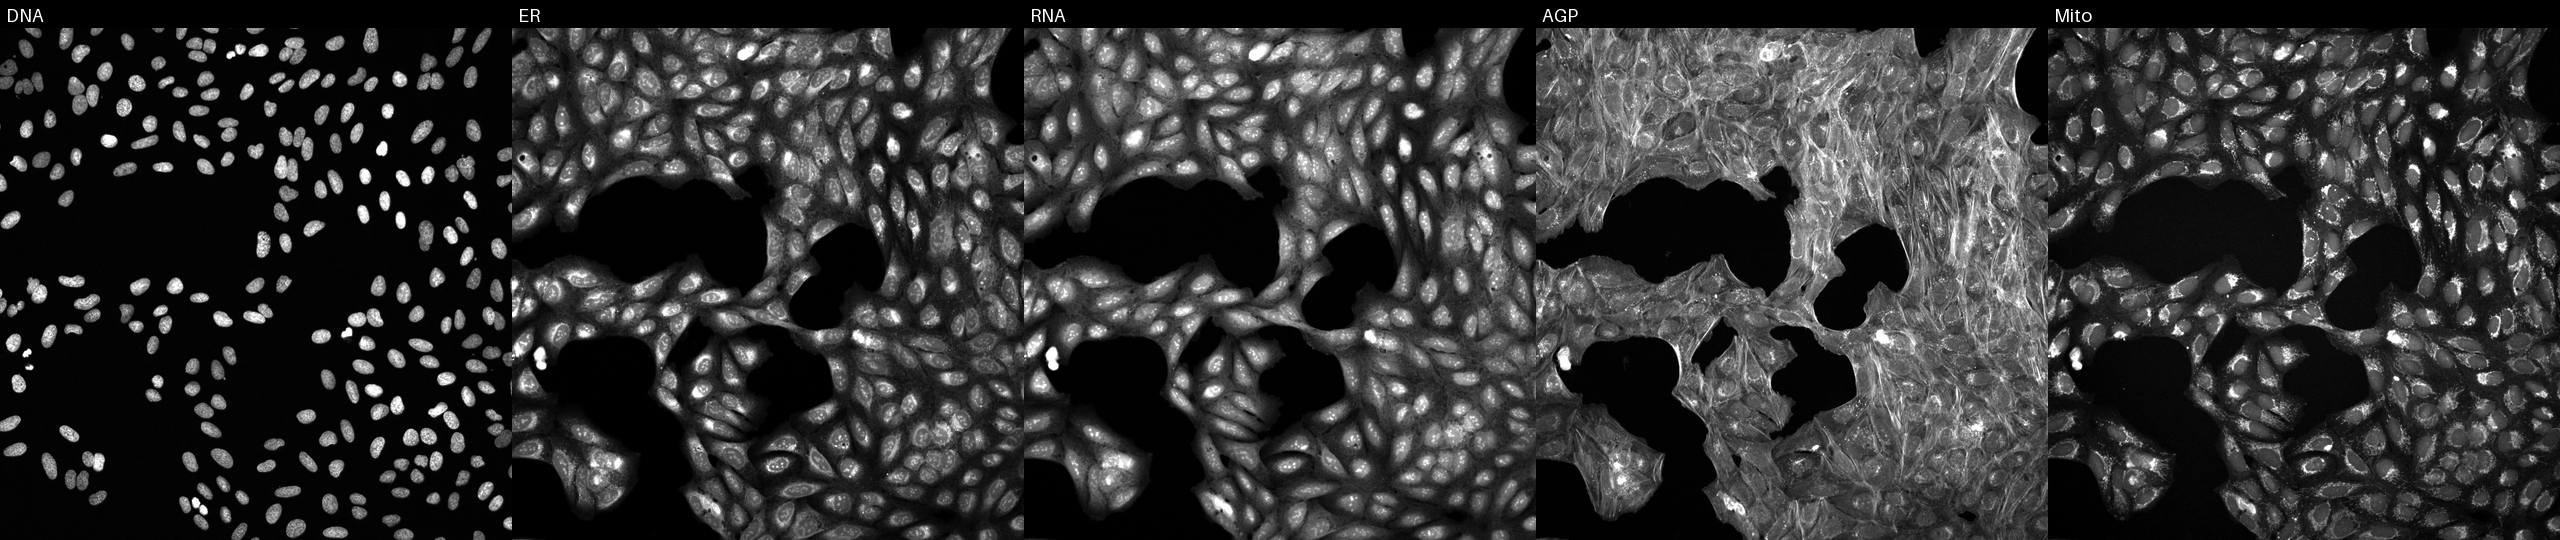
U2OS cells, Cell Painting assay, exposed to a small-molecule compound (InChIKey NUIKTBLZSPQGCP-UHFFFAOYSA-N) [SMILES: CCOc1ccc(-c2nc(-c3cccc4c3CCC4NCCO)no2)cc1OCC] (JUMP id JCP2022_061421). Panels show, left to right, DNA, ER, RNA, AGP, and Mito. Each panel is percentile-stretched 16-bit fluorescence.